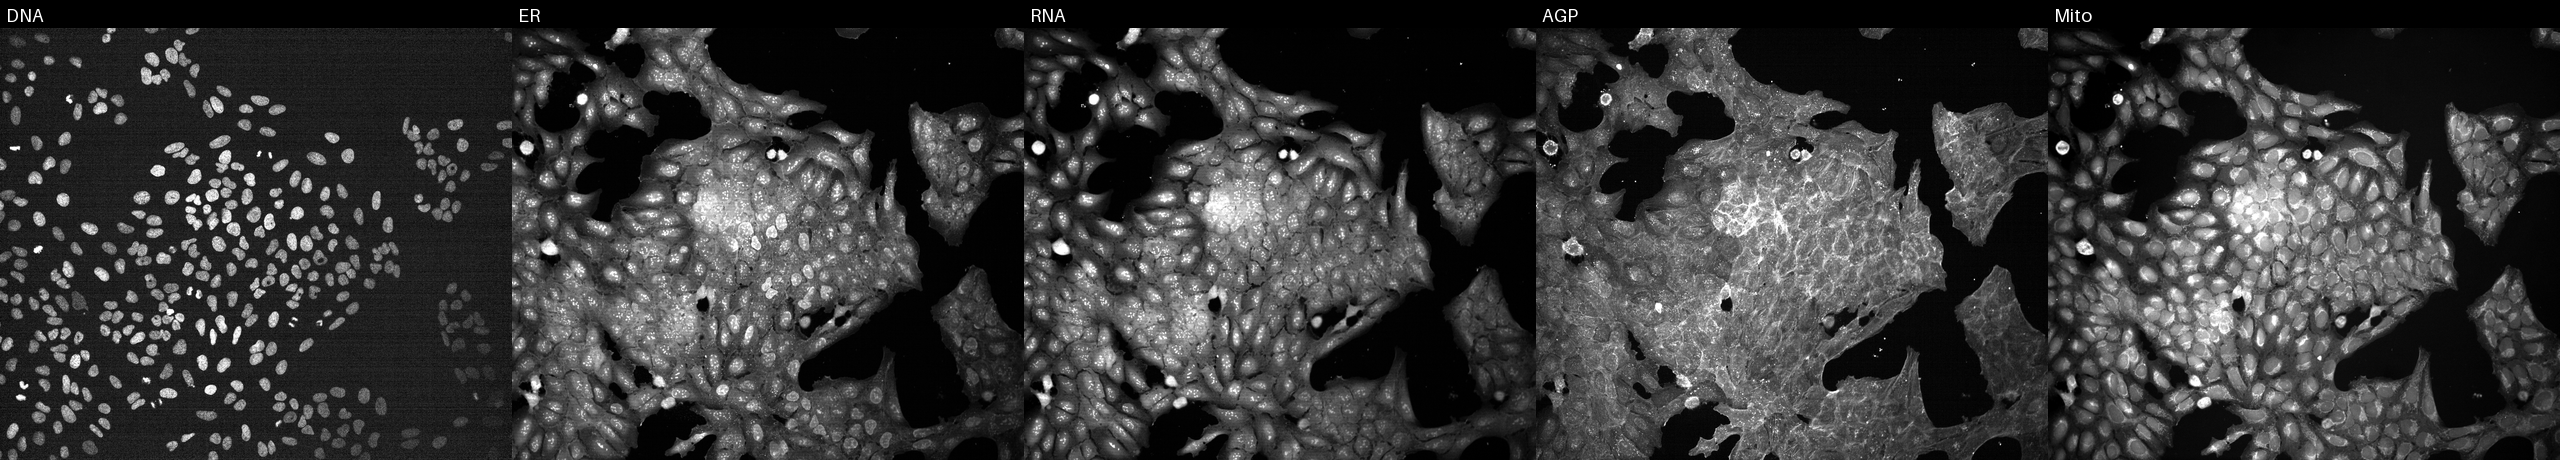
This image strip shows the five Cell Painting channels for a single field of U2OS cells treated with DMSO vehicle only (negative control) (JUMP id JCP2022_033924). The five panels, left to right, show DNA, ER, RNA, AGP, and Mito.